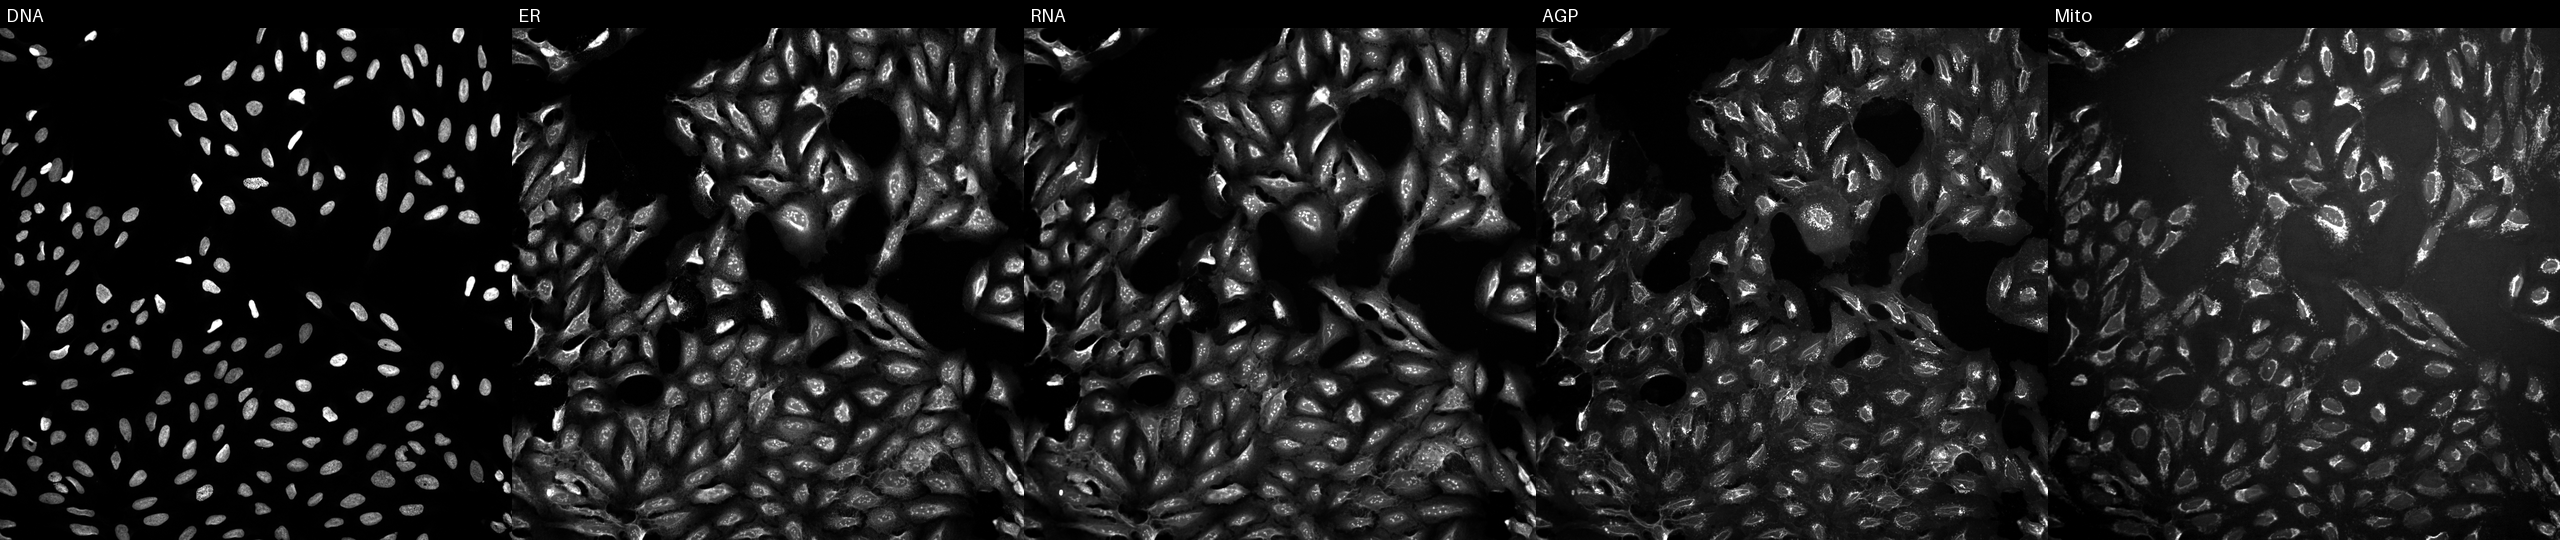
High-content fluorescence microscopy (Cell Painting). Cell line: U2OS. Perturbation: exposed to a small-molecule compound. Channels (left→right): Hoechst 33342, concanavalin A, SYTO 14, phalloidin and WGA, MitoTracker. Source 10, plate Dest210803-153958, well C24.